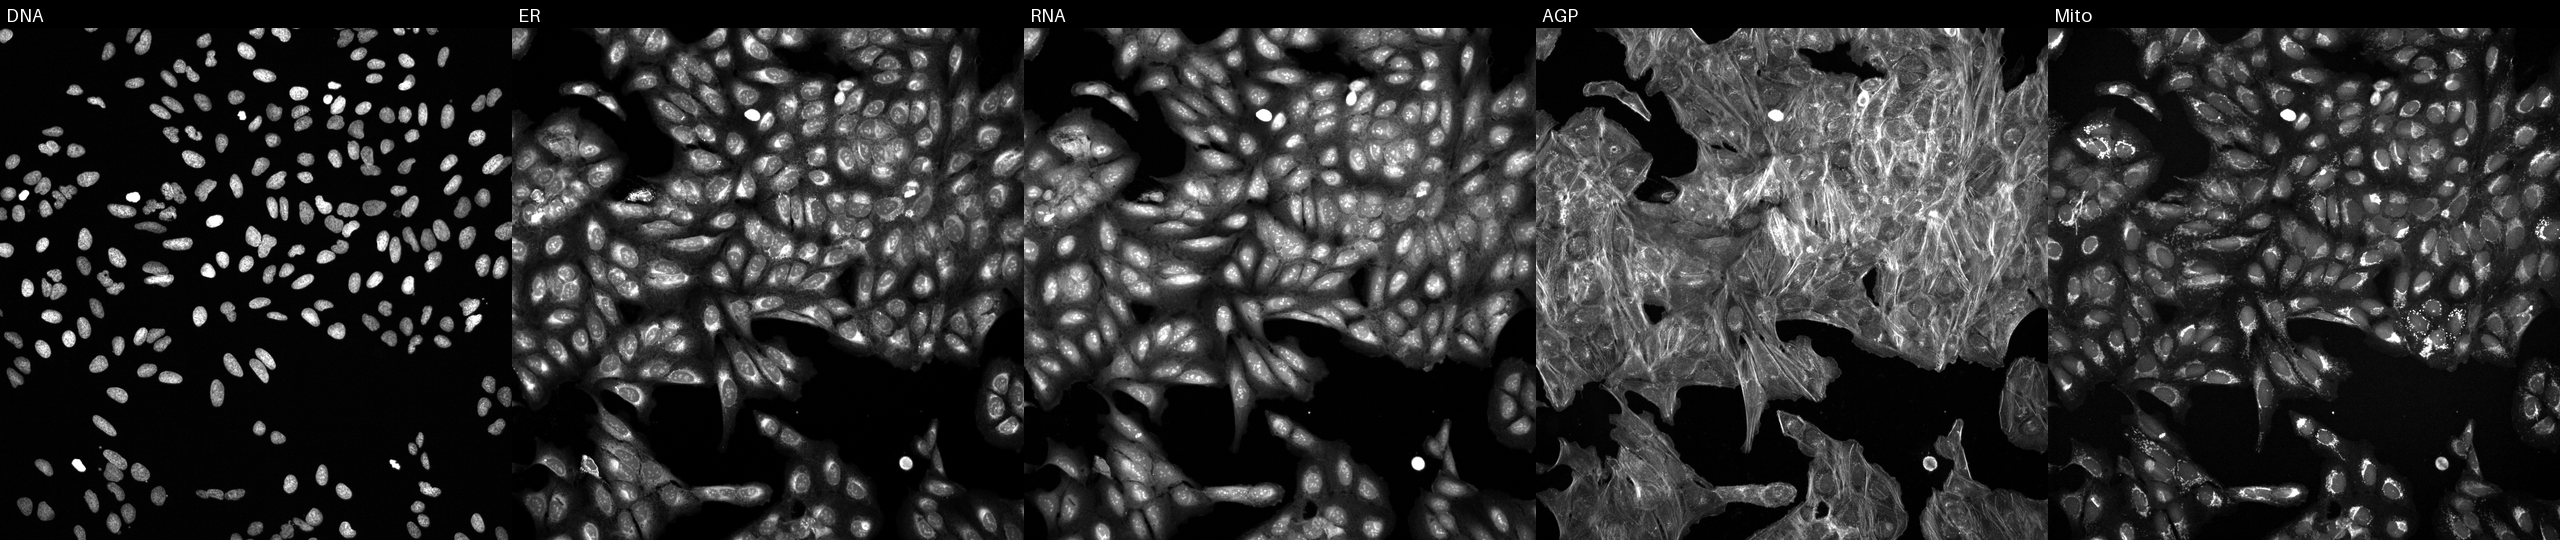
U2OS cells, Cell Painting assay, treated with a small-molecule compound (InChIKey DRVCTLYTCWPNON-UHFFFAOYSA-N) [SMILES: CCCOc1ccc(C2CC(=O)Nc3c(-c4ccc(Cl)cc4)csc32)cc1]. Channels (left→right): DNA (nuclei); ER (endoplasmic reticulum); RNA (nucleoli and cytoplasmic RNA); AGP (actin cytoskeleton, Golgi, and plasma membrane); Mito (mitochondria). Each panel is percentile-stretched 16-bit fluorescence.